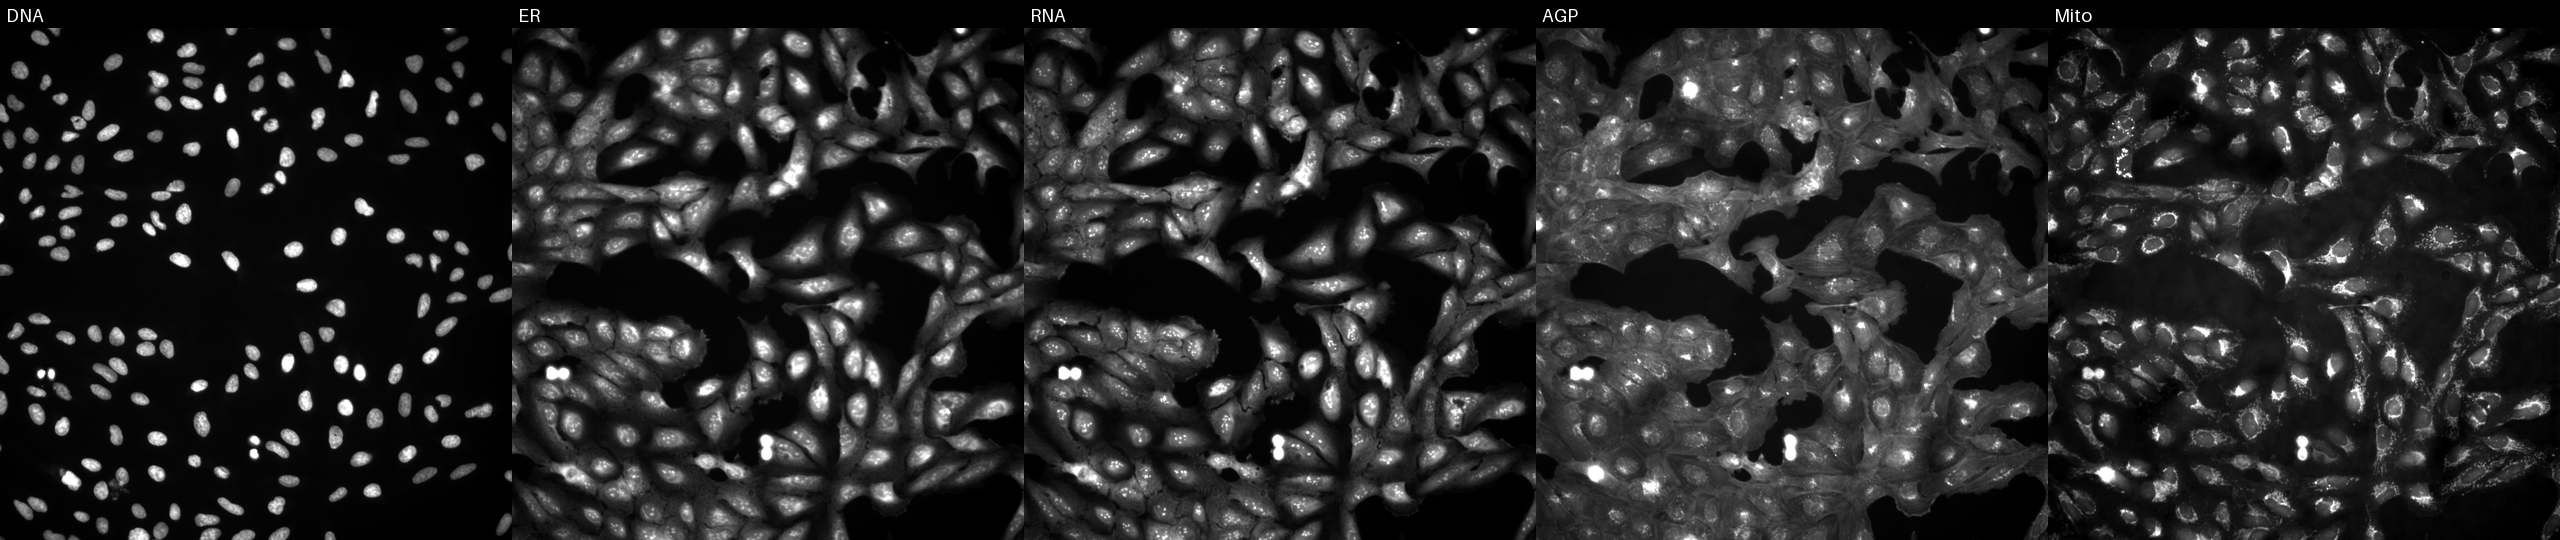
U2OS cells, Cell Painting assay, in an empty control well (no perturbation) (JUMP id JCP2022_999999). The five panels, left to right, show Hoechst 33342, concanavalin A, SYTO 14, phalloidin and WGA, MitoTracker. Each panel is percentile-stretched 16-bit fluorescence. Source 4, plate BR00123946, well C14.